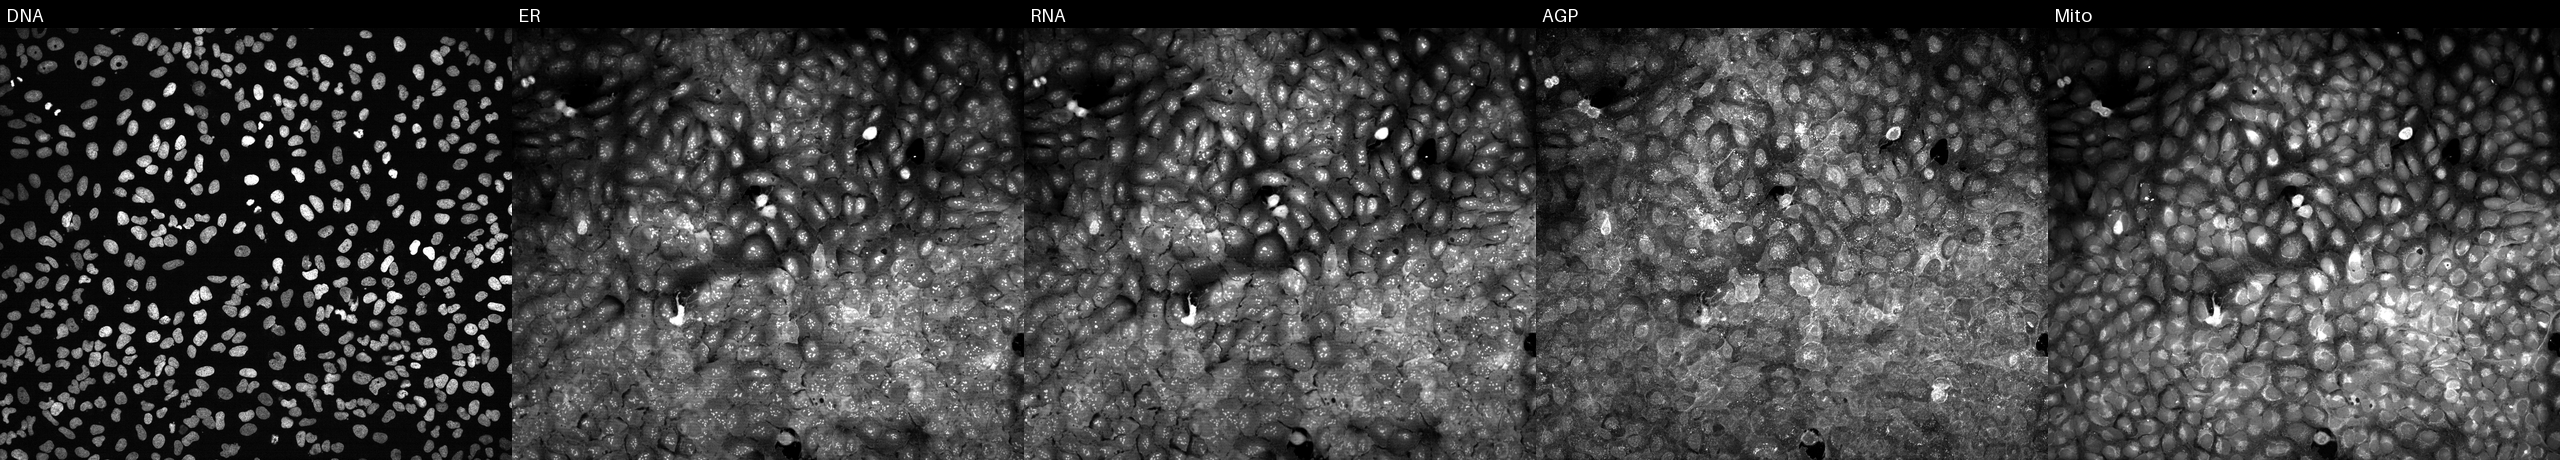
JUMP Cell Painting — CRISPR plate. U2OS cells following CRISPR knockout of CNP (JUMP id JCP2022_801421). From left to right: DNA (nuclei); ER (endoplasmic reticulum); RNA (nucleoli and cytoplasmic RNA); AGP (actin cytoskeleton, Golgi, and plasma membrane); Mito (mitochondria).